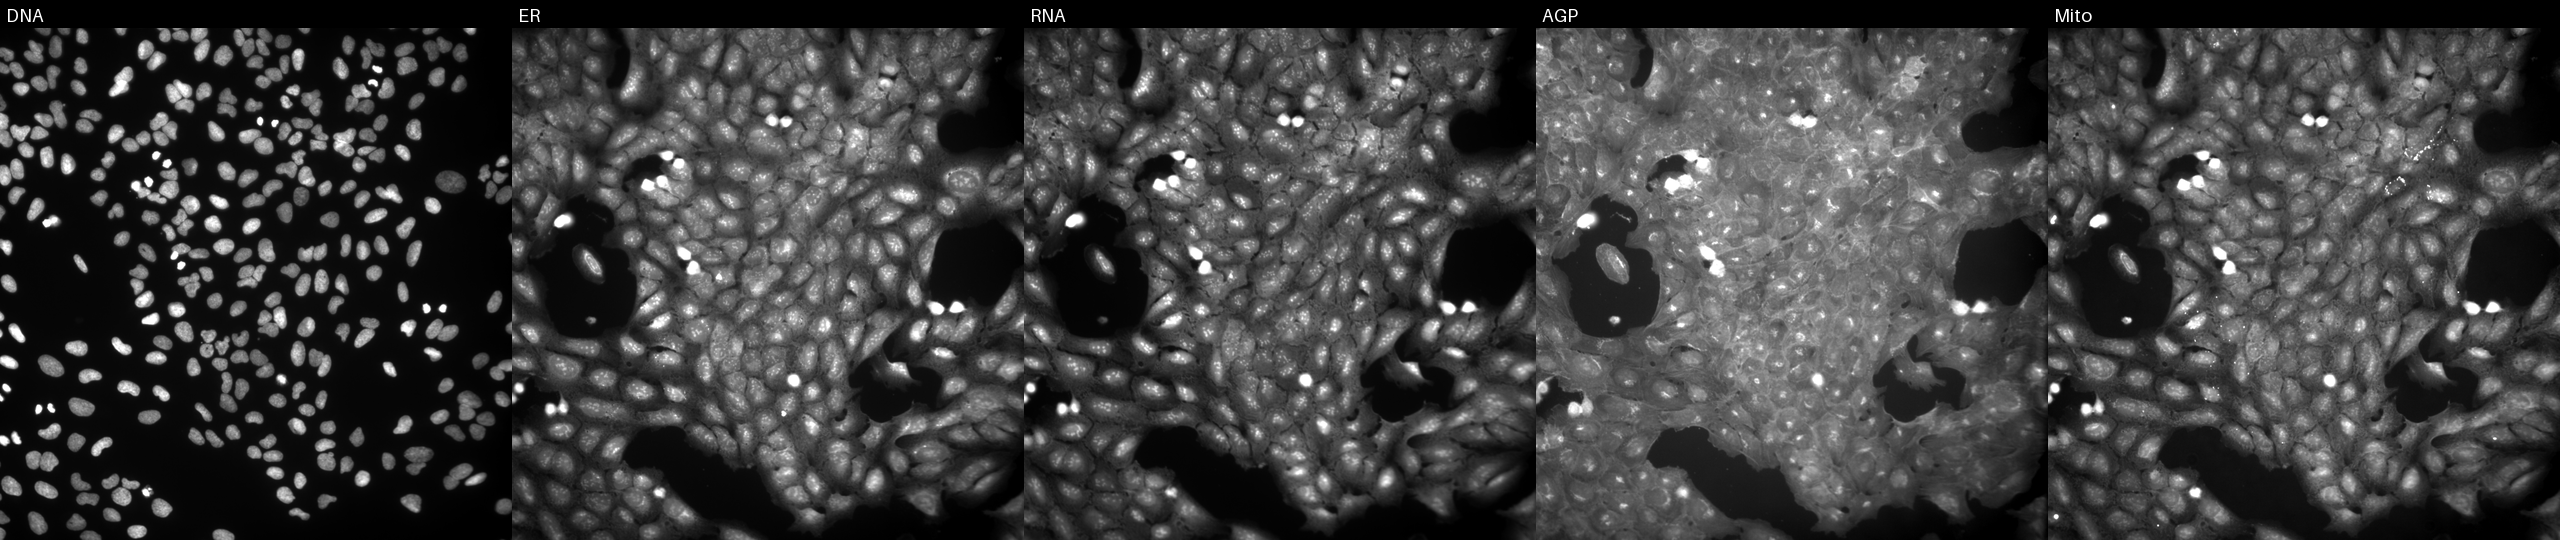
This image strip shows the five Cell Painting channels for a single field of U2OS cells treated with a small-molecule compound (InChIKey WDLIENJGFIRXFT-UHFFFAOYSA-N) [SMILES: COC(=O)CNC(=O)Cn1cnc2c1c(=O)n(C)c(=O)n2C]. The five panels, left to right, show Hoechst 33342, concanavalin A, SYTO 14, phalloidin and WGA, MitoTracker. Source 9, plate GR00003381, well V38.